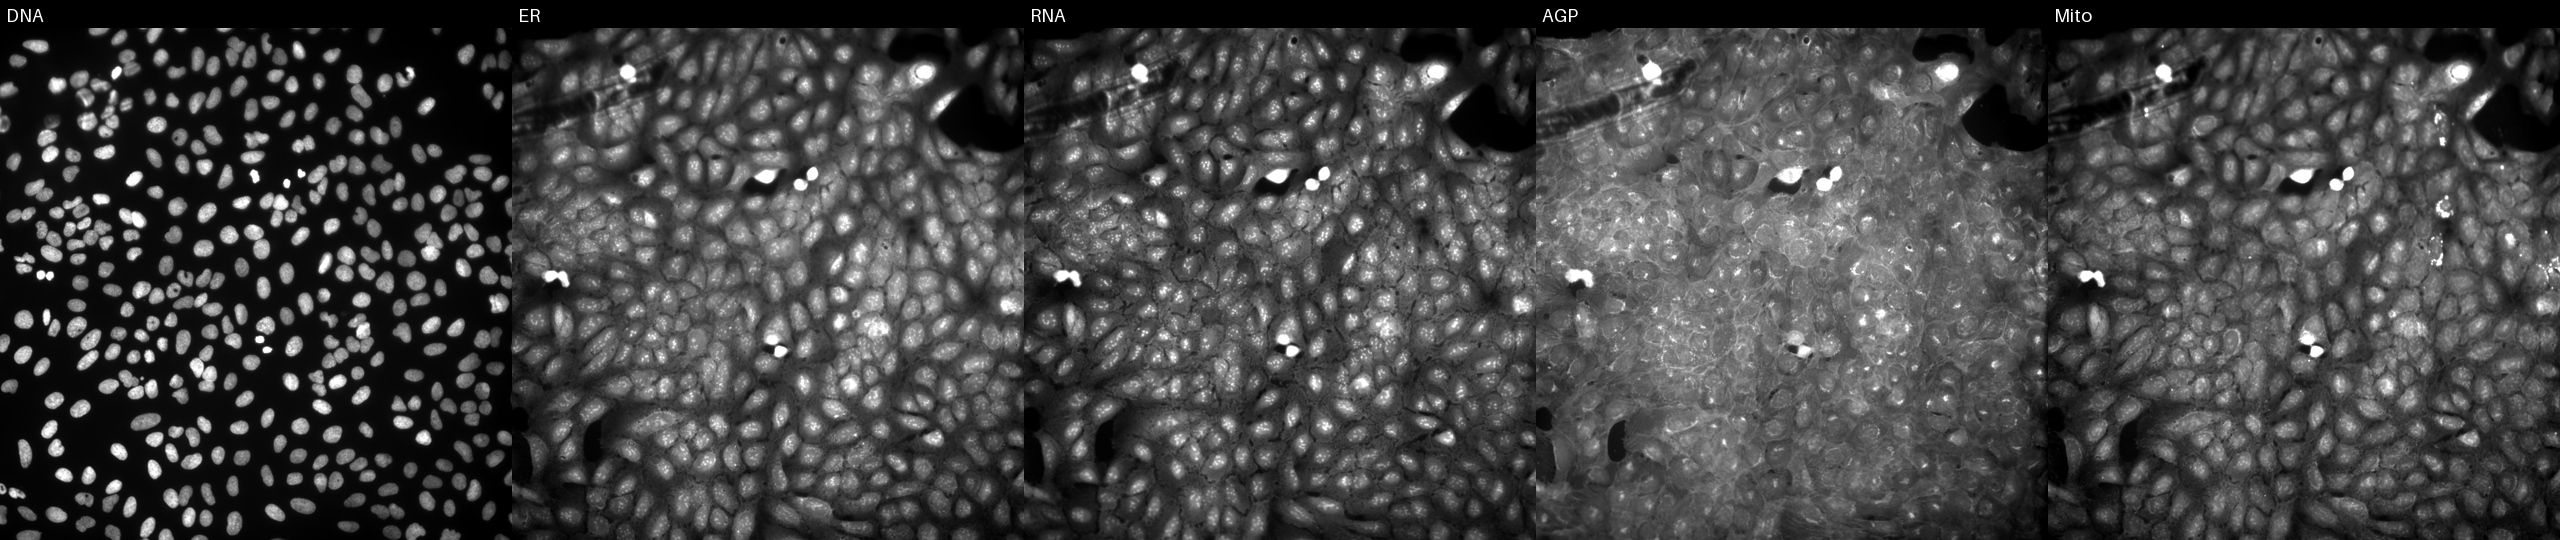
This image strip shows the five Cell Painting channels for a single field of U2OS cells perturbed with a small-molecule compound [SMILES: CC(C)(C)NC(=O)CN(Cc1ccccc1)S(=O)(=O)c1ccccc1] (JUMP id JCP2022_074893). From left to right: DNA (nuclei); ER (endoplasmic reticulum); RNA (nucleoli and cytoplasmic RNA); AGP (actin cytoskeleton, Golgi, and plasma membrane); Mito (mitochondria).